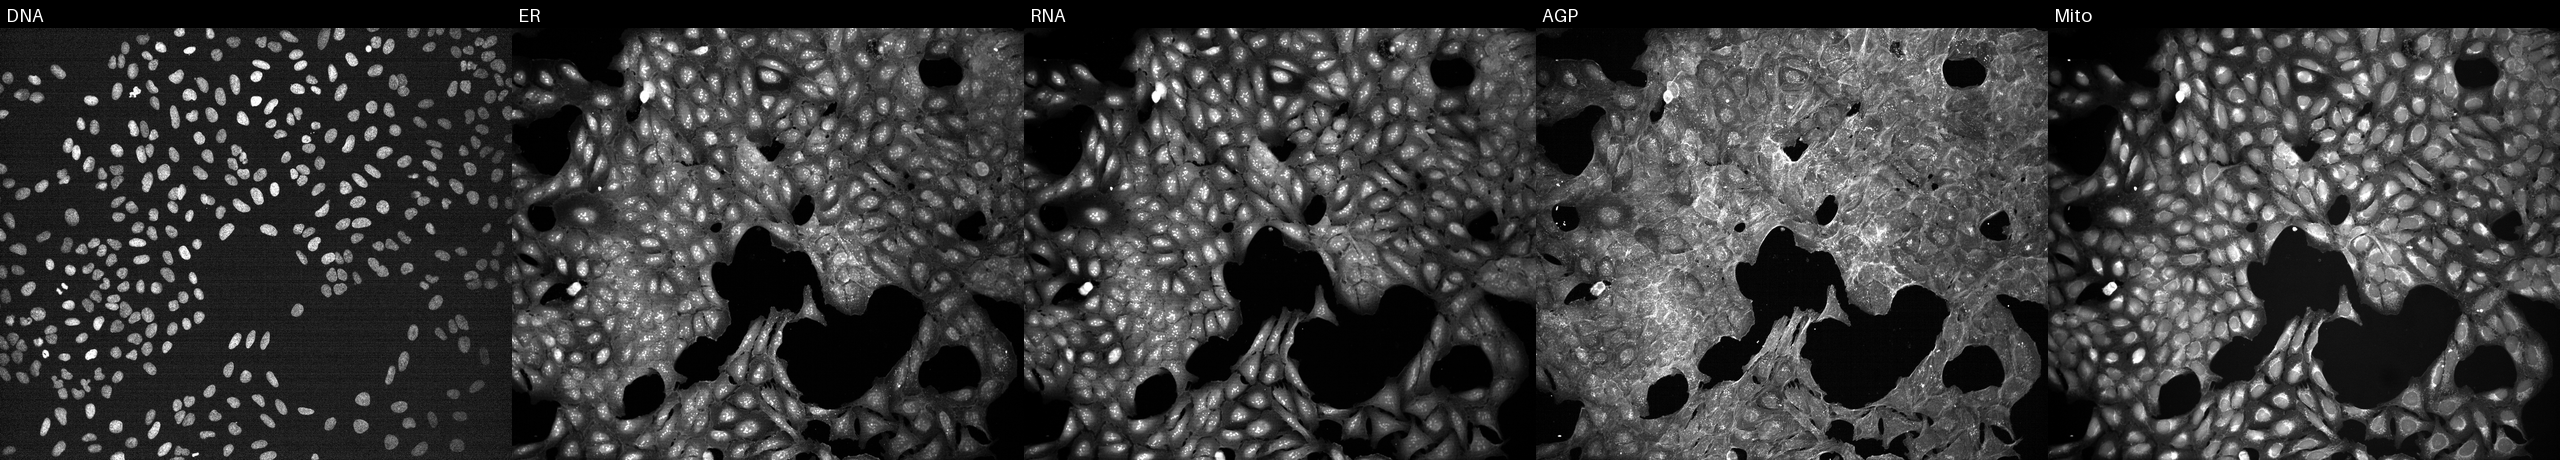
Five-channel Cell Painting image of U2OS cells treated with DMSO vehicle only (negative control). Channels (left→right): Hoechst 33342, concanavalin A, SYTO 14, phalloidin and WGA, MitoTracker.